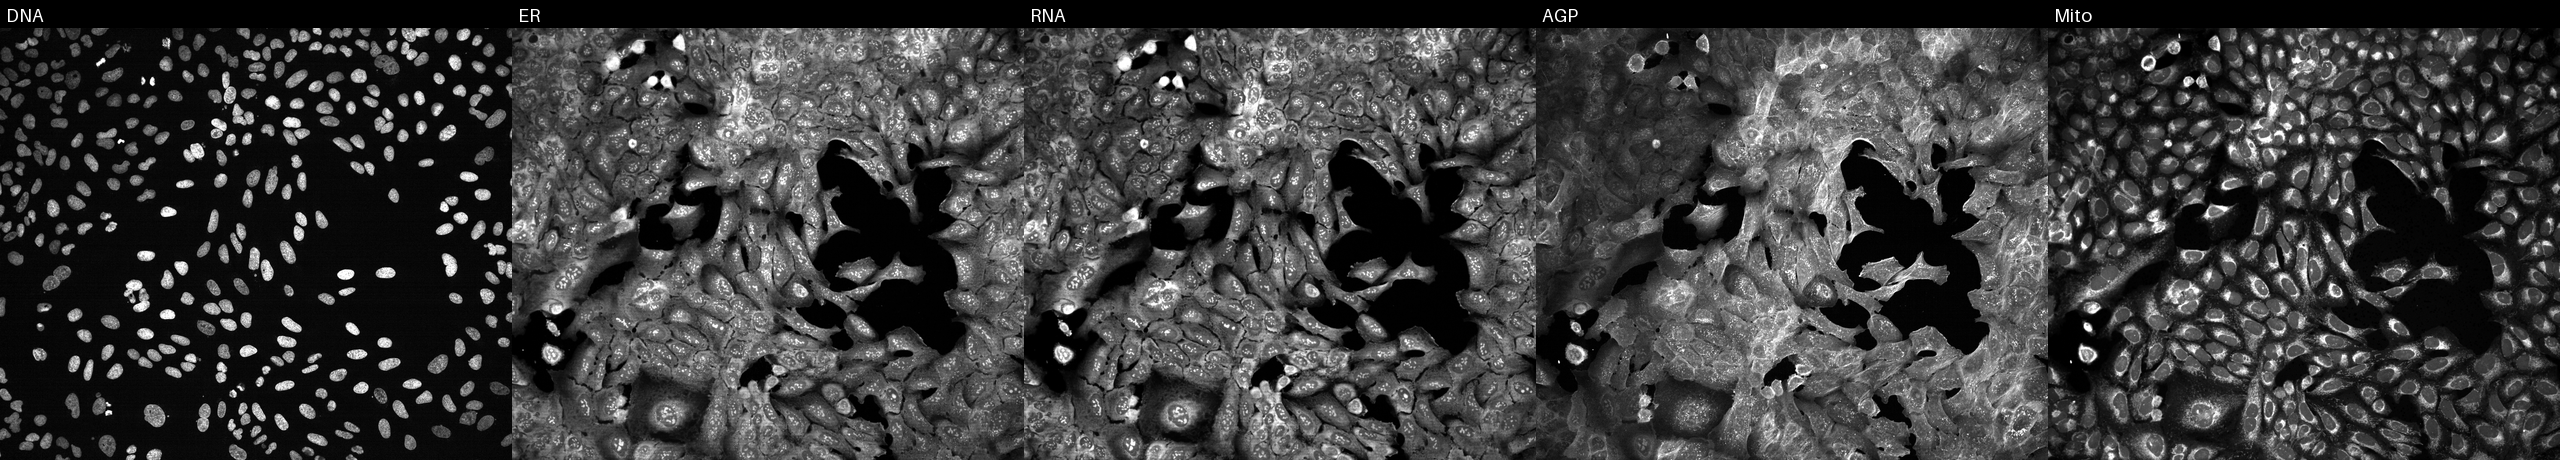
JUMP Cell Painting — CRISPR plate. U2OS cells following CRISPR knockout of NEUROD4. The five panels, left to right, show DNA, ER, RNA, AGP, and Mito. Source 13, plate CP-CC9-R6-19, well N20.